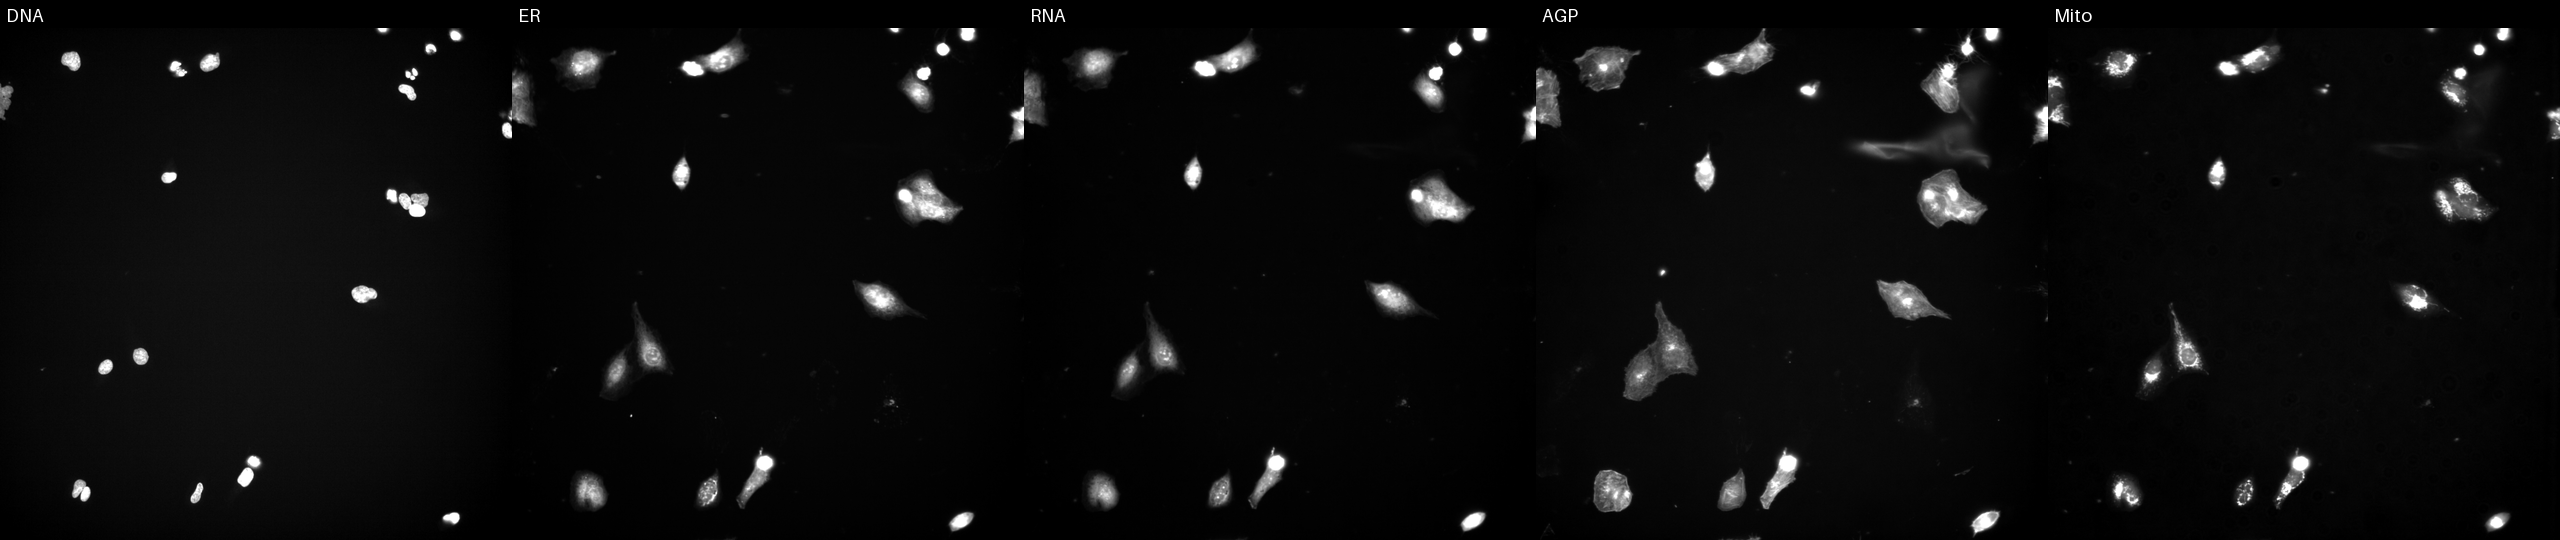
JUMP Cell Painting — TARGET2 plate. U2OS cells exposed to a small-molecule compound (InChIKey AYCPARAPKDAOEN-UHFFFAOYSA-N). Channels (left→right): Hoechst 33342, concanavalin A, SYTO 14, phalloidin and WGA, MitoTracker.